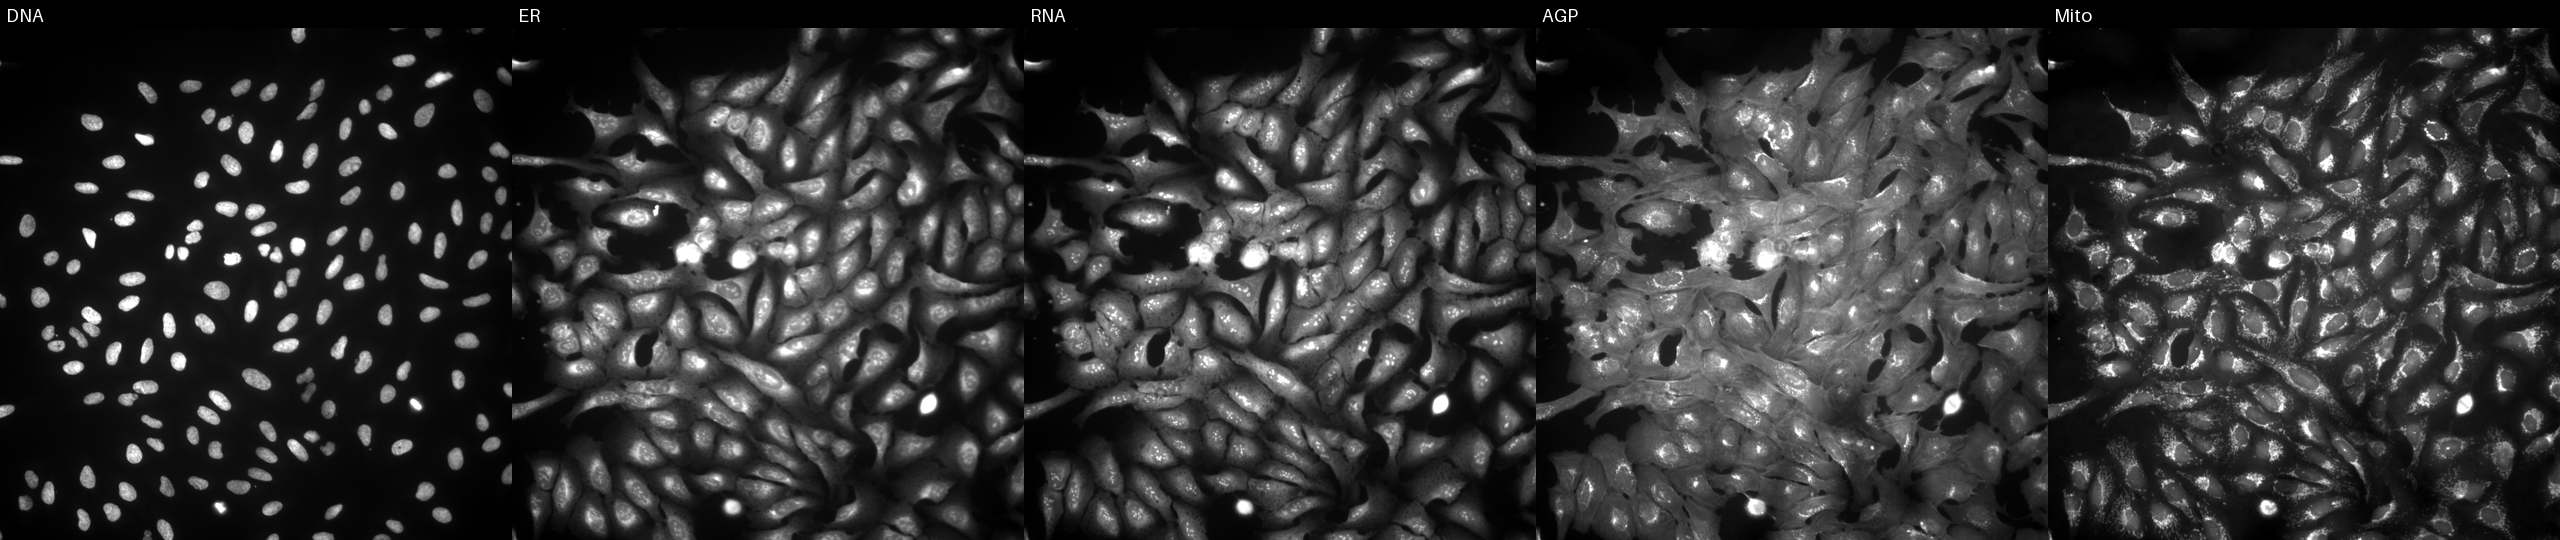
Five-channel Cell Painting image of U2OS cells with NOP53 overexpressed (ORF) (JUMP id JCP2022_907628). Panels show, left to right, DNA (nuclei); ER (endoplasmic reticulum); RNA (nucleoli and cytoplasmic RNA); AGP (actin cytoskeleton, Golgi, and plasma membrane); Mito (mitochondria). Source 4, plate BR00123506, well D23.